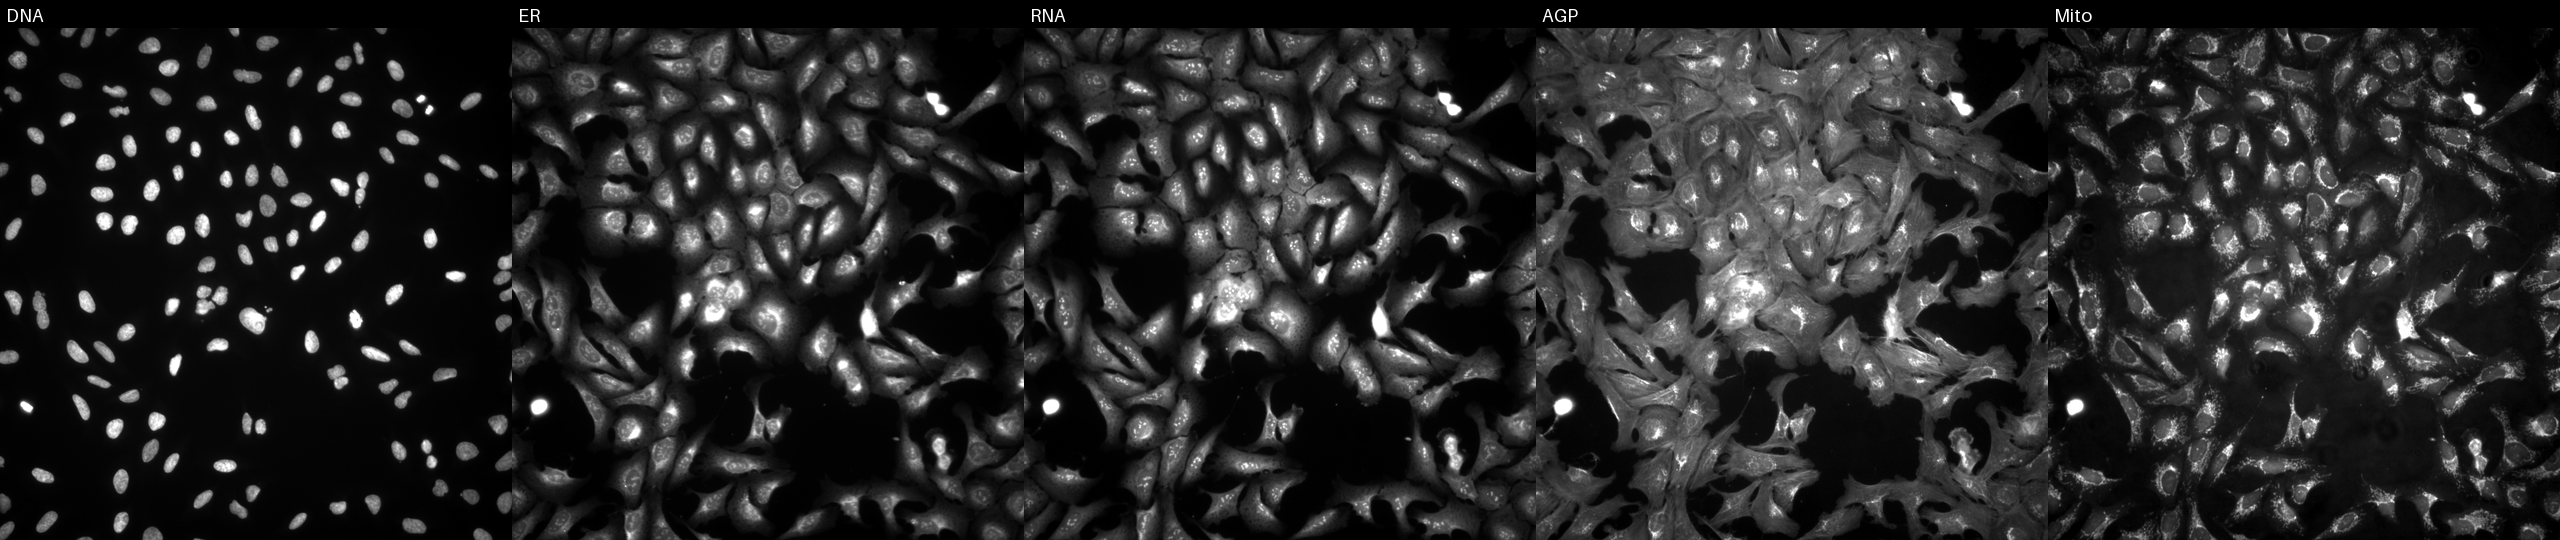
From left to right: DNA (nuclei); ER (endoplasmic reticulum); RNA (nucleoli and cytoplasmic RNA); AGP (actin cytoskeleton, Golgi, and plasma membrane); Mito (mitochondria). U2OS osteosarcoma cells transduced with an ORF construct for MRPS36. Cell Painting assay, JUMP-CP dataset. Source 4, plate BR00123509, well N24.